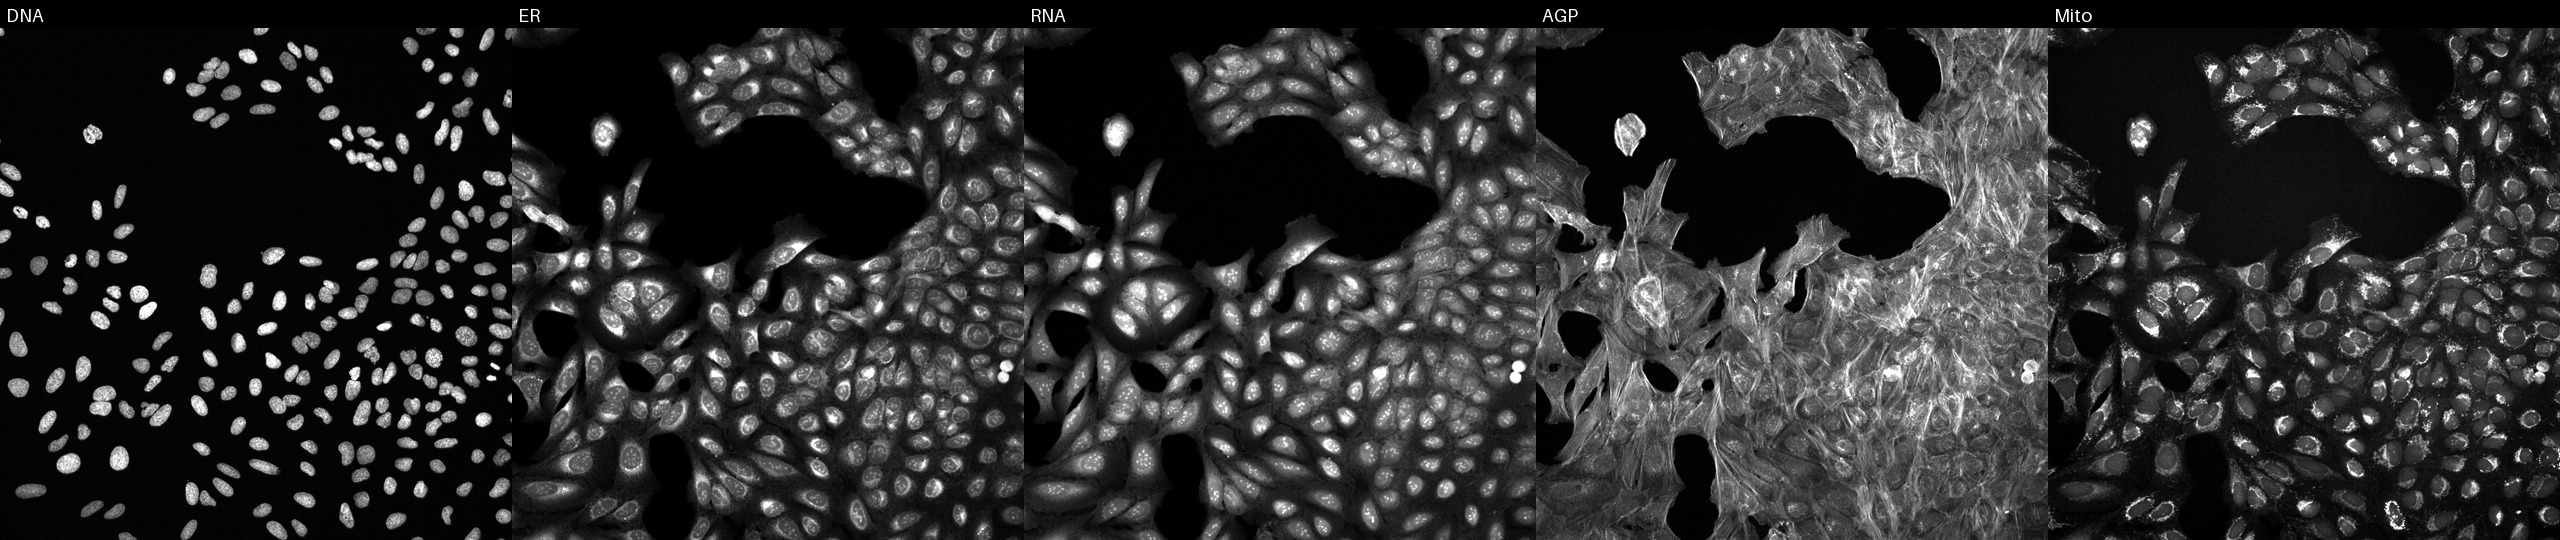
JUMP Cell Painting — COMPOUND plate. U2OS cells exposed to DMSO alone as a negative control (JUMP id JCP2022_033924). From left to right: DNA, ER, RNA, AGP, and Mito.